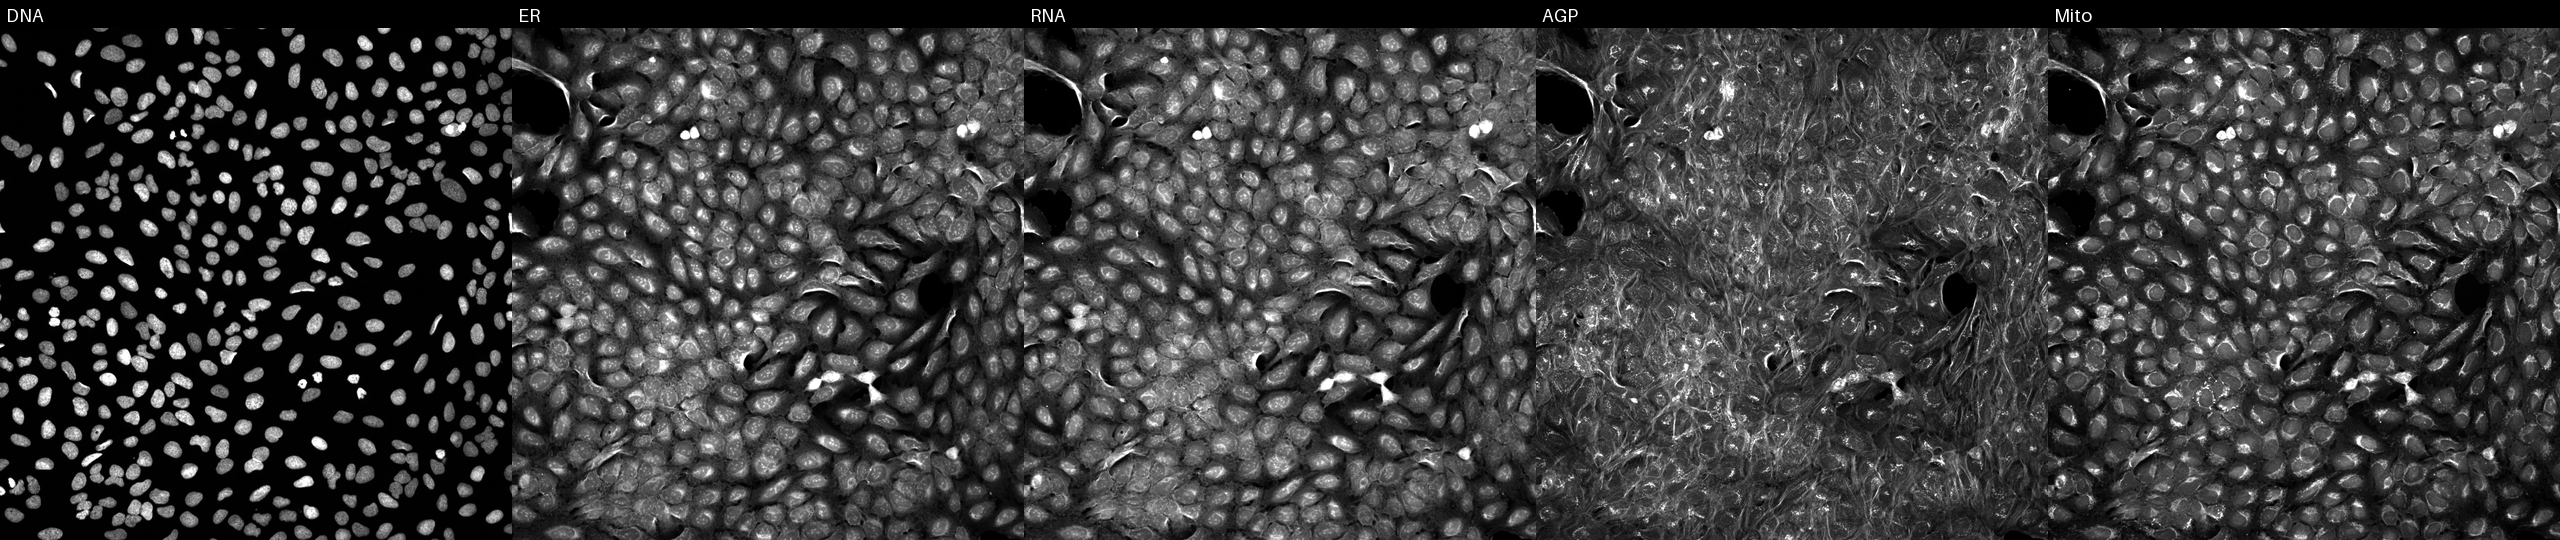
Five-channel Cell Painting image of U2OS cells treated with DMSO vehicle only (negative control). Channels (left→right): Hoechst 33342, concanavalin A, SYTO 14, phalloidin and WGA, MitoTracker.